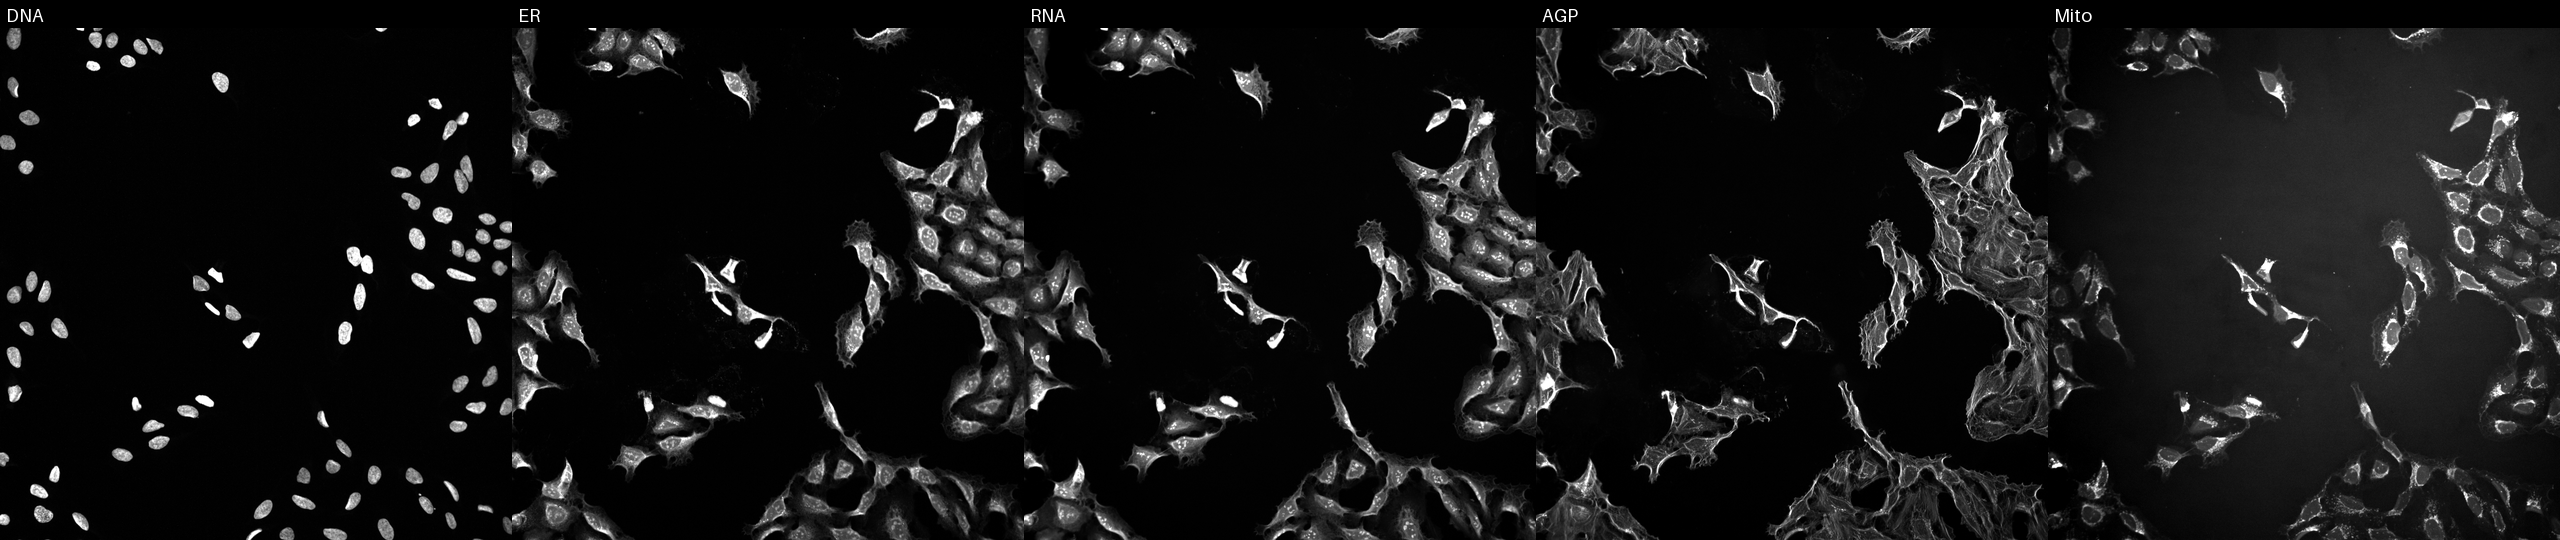
JUMP Cell Painting — TARGET2 plate. U2OS cells perturbed with a small-molecule compound (JUMP id JCP2022_003951). Channels (left→right): DNA, ER, RNA, AGP, and Mito.